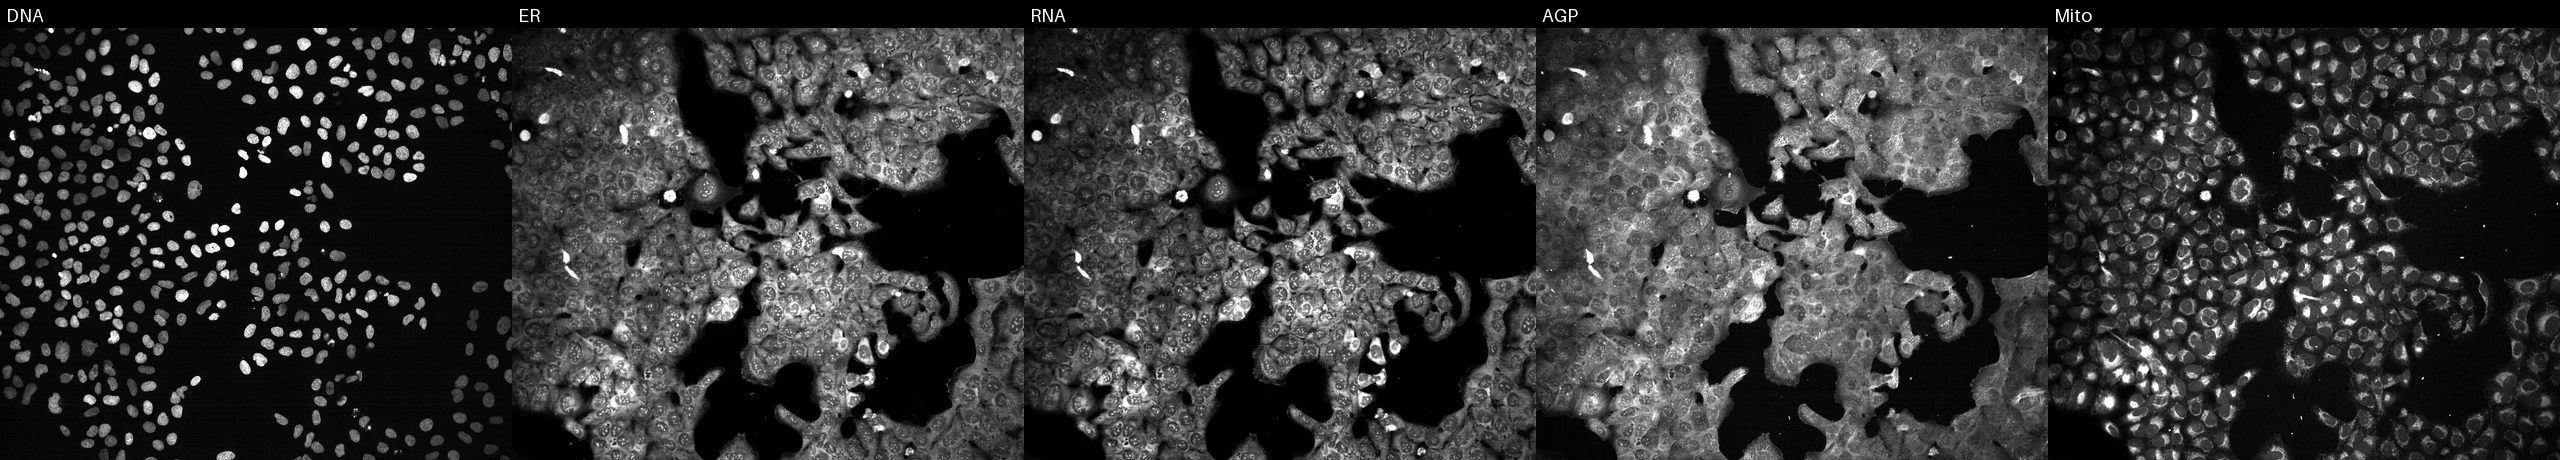
Five-channel Cell Painting image of U2OS cells treated with NVS-PAK1-1 (positive-control compound). From left to right: DNA (nuclei); ER (endoplasmic reticulum); RNA (nucleoli and cytoplasmic RNA); AGP (actin cytoskeleton, Golgi, and plasma membrane); Mito (mitochondria). Source 13, plate CP-CC9-R3-01, well J24.